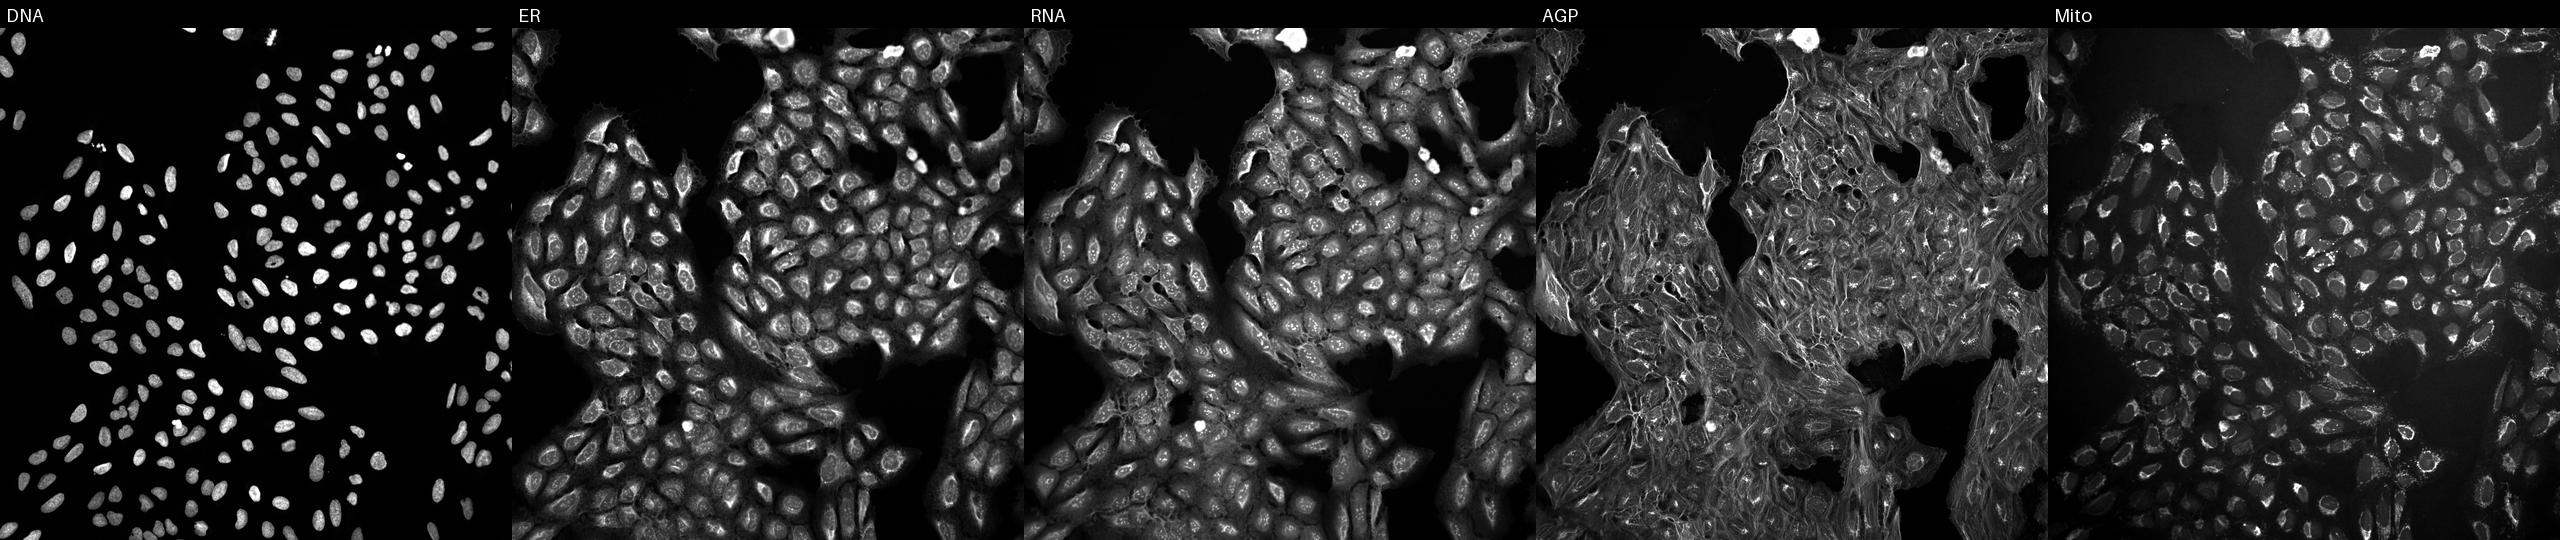
JUMP Cell Painting — COMPOUND plate. U2OS cells exposed to a small-molecule compound (JUMP id JCP2022_001790). The five panels, left to right, show DNA, ER, RNA, AGP, and Mito.